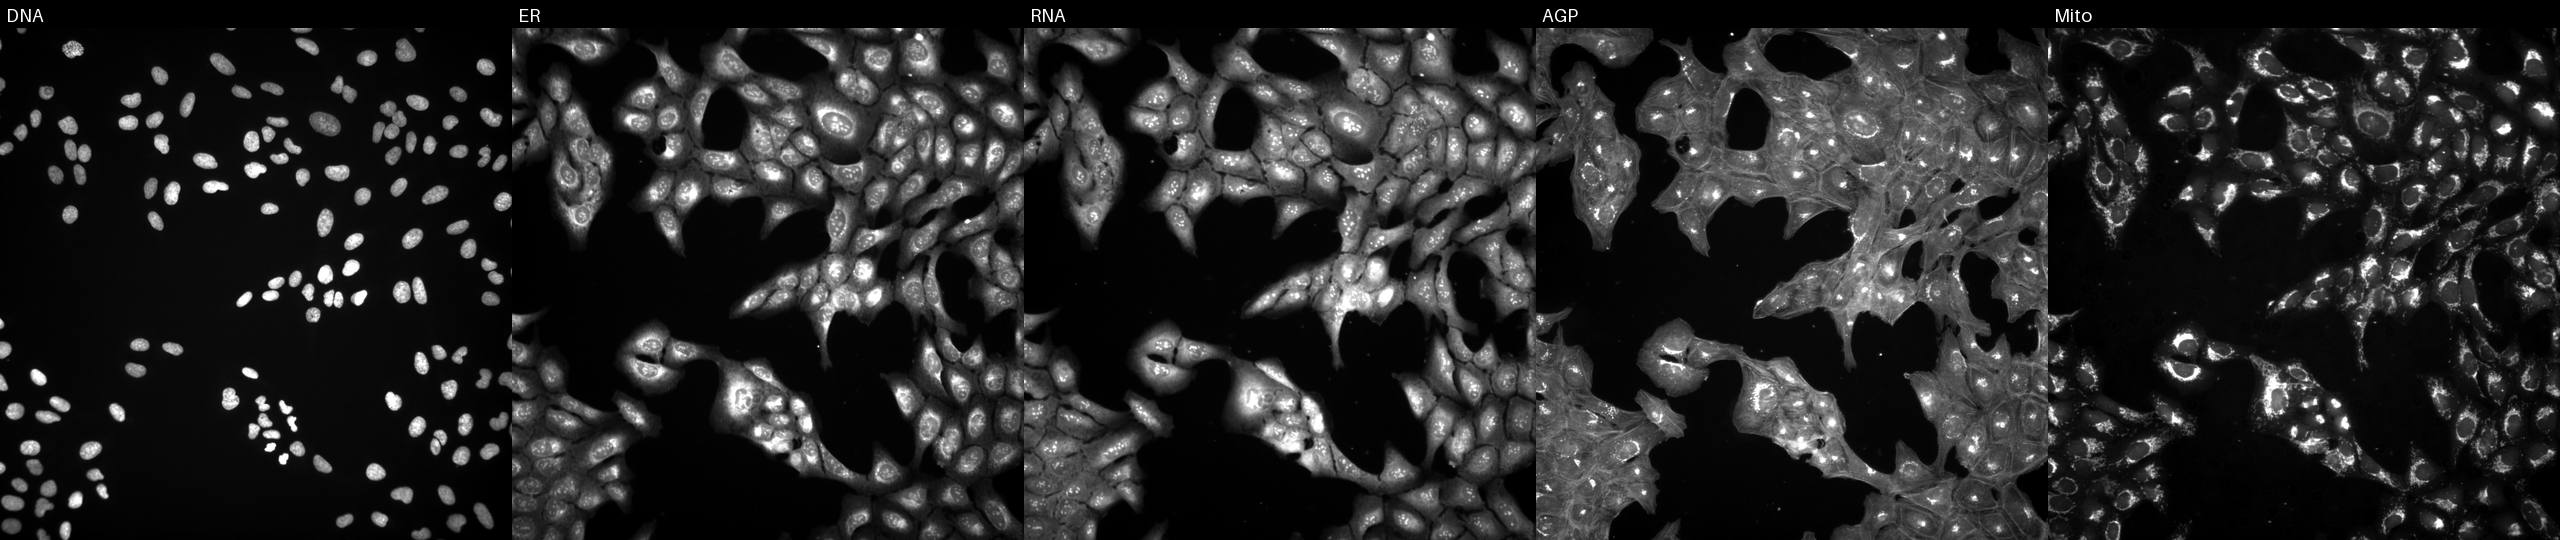
JUMP Cell Painting — COMPOUND plate. U2OS cells exposed to a small-molecule compound. Channels (left→right): DNA, ER, RNA, AGP, and Mito. Source 3, plate BR5867a3, well L21.